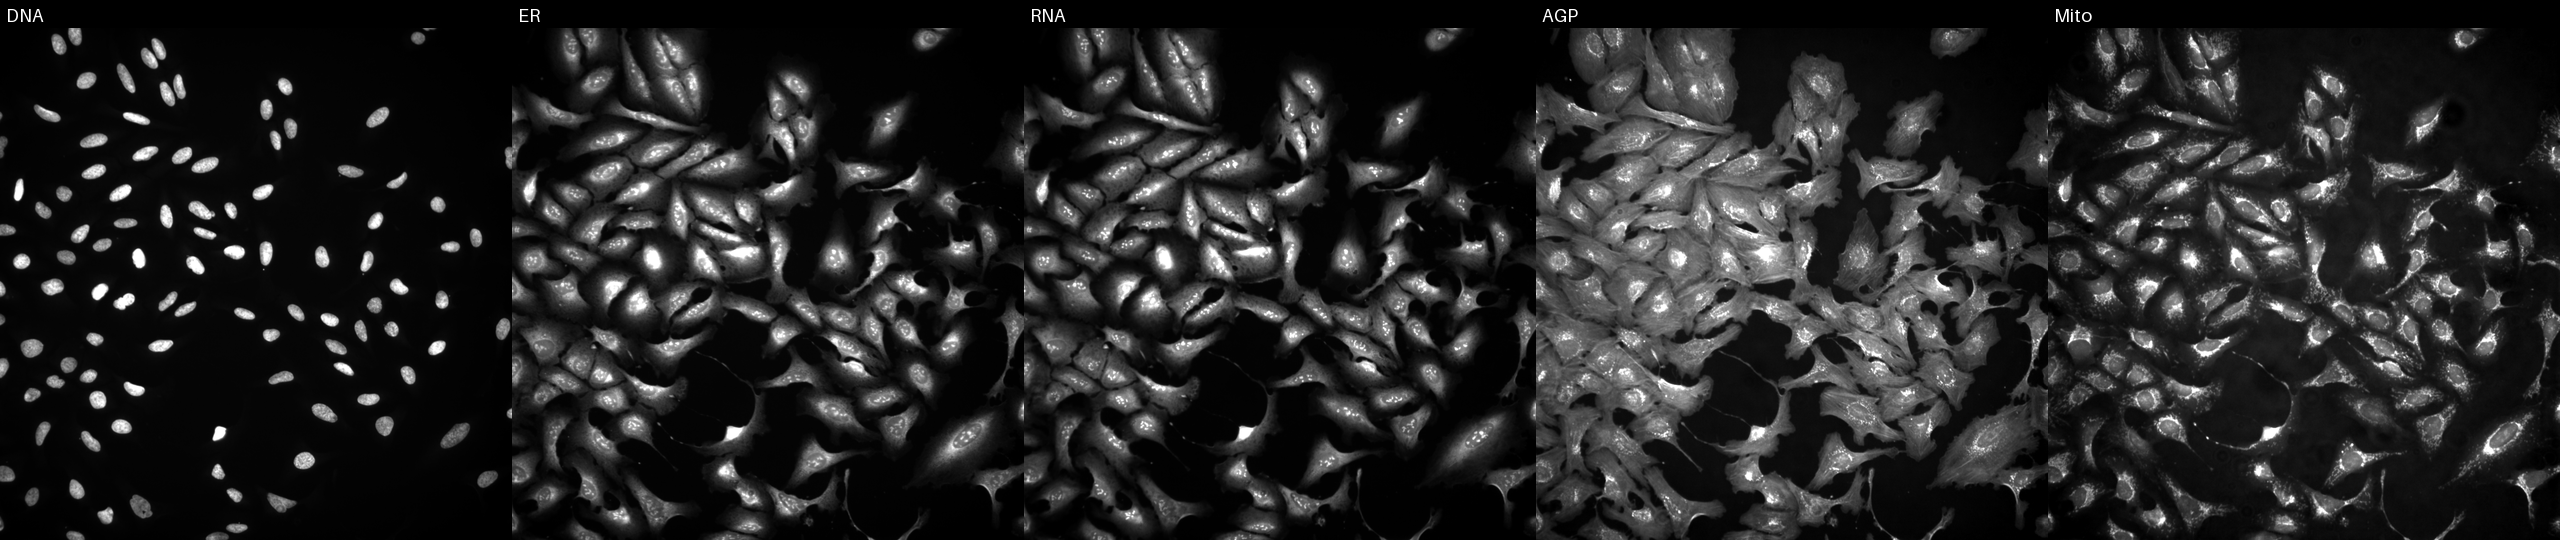
Panels show, left to right, DNA, ER, RNA, AGP, and Mito. U2OS osteosarcoma cells overexpressing STK4 via ORF transduction. Cell Painting assay, JUMP-CP dataset.